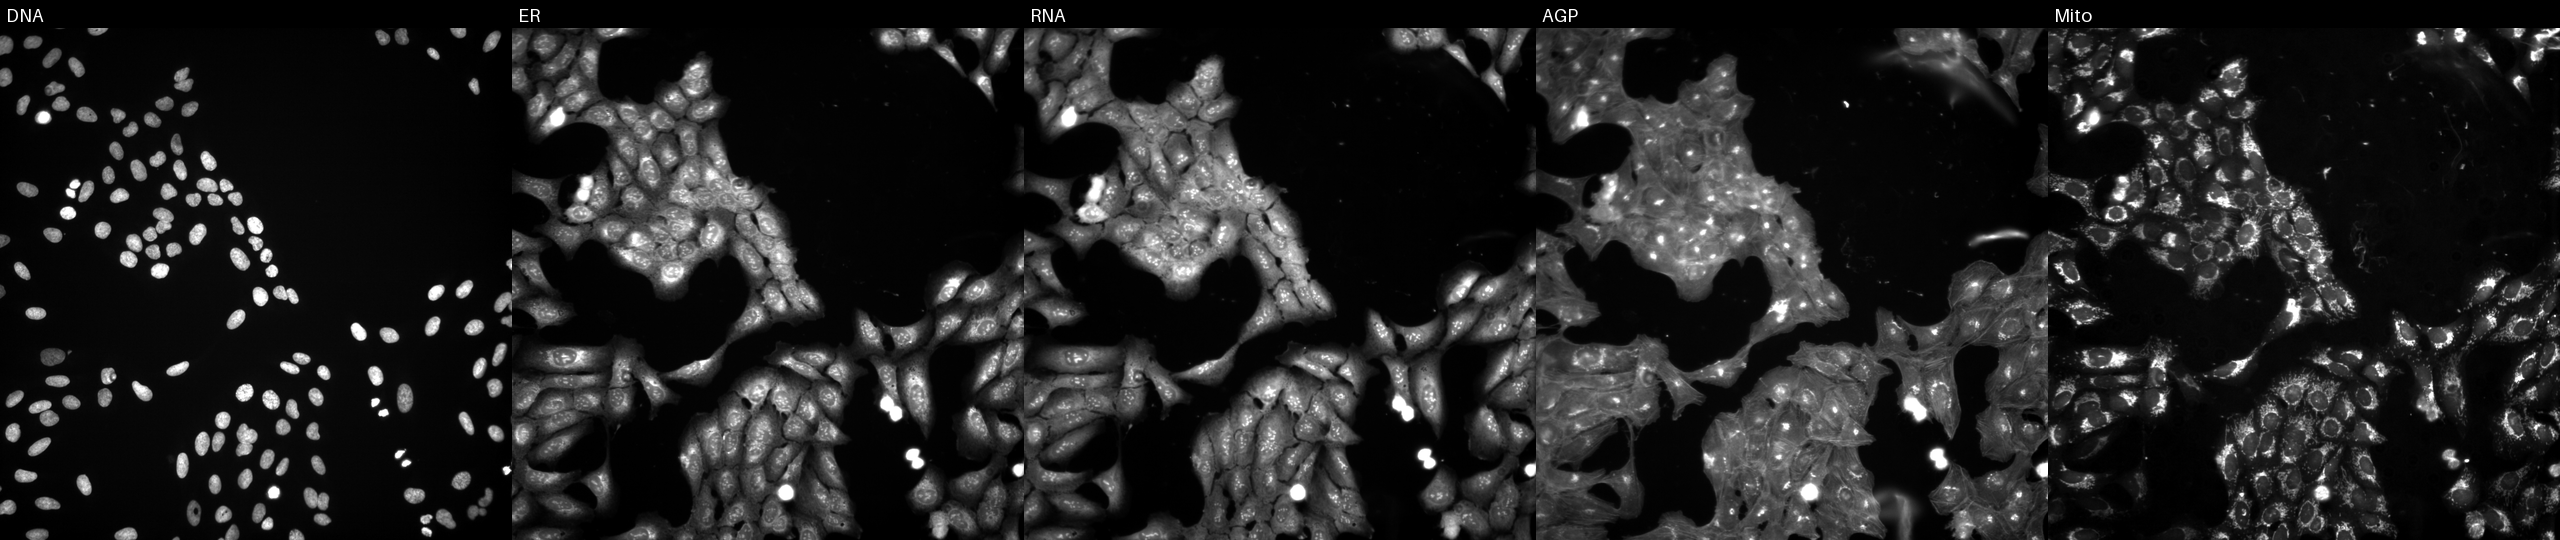
This image strip shows the five Cell Painting channels for a single field of U2OS cells treated with DMSO vehicle only (negative control). Panels show, left to right, Hoechst 33342, concanavalin A, SYTO 14, phalloidin and WGA, MitoTracker.